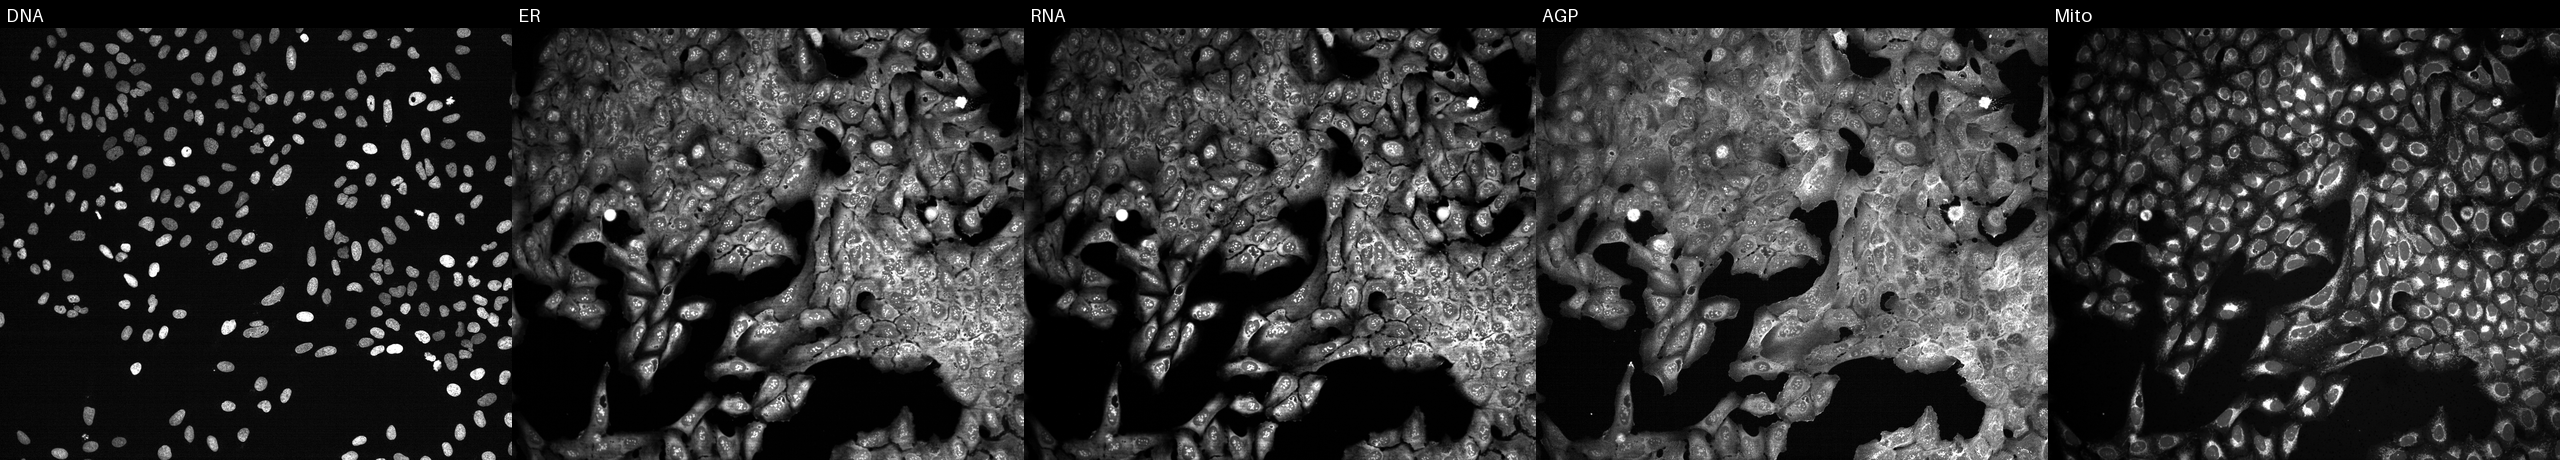
This image strip shows the five Cell Painting channels for a single field of U2OS cells following CRISPR knockout of EPRS. From left to right: Hoechst 33342, concanavalin A, SYTO 14, phalloidin and WGA, MitoTracker. Source 13, plate CP-CC9-R3-02, well D18.